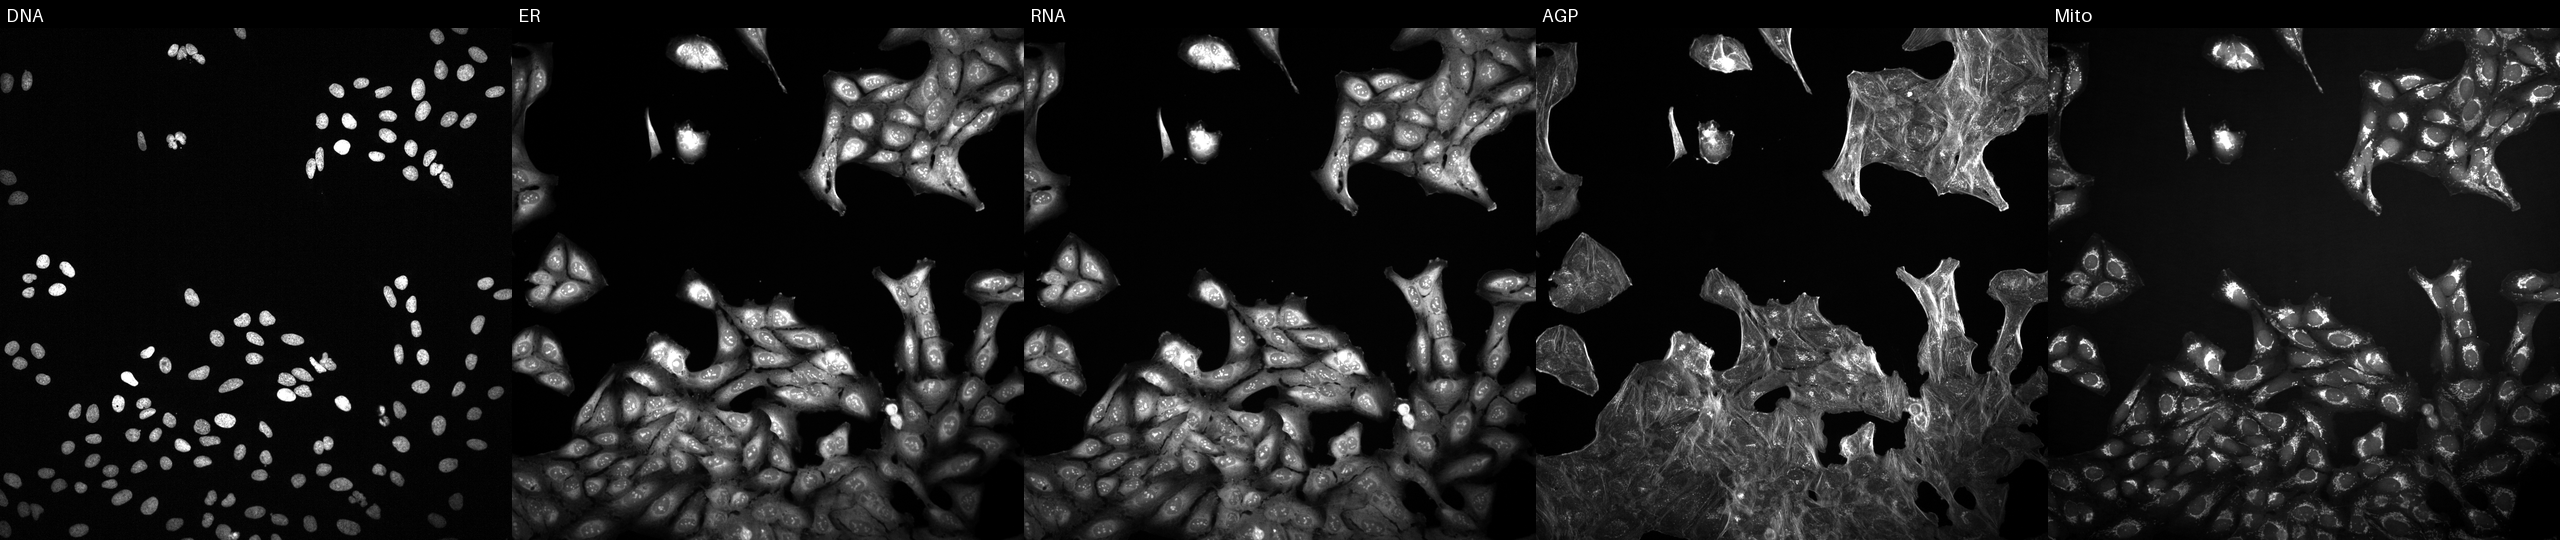
U2OS cells, Cell Painting assay, treated with a small-molecule compound. The five panels, left to right, show Hoechst 33342, concanavalin A, SYTO 14, phalloidin and WGA, MitoTracker. Each panel is percentile-stretched 16-bit fluorescence. Source 2, plate 1053597936, well A01.